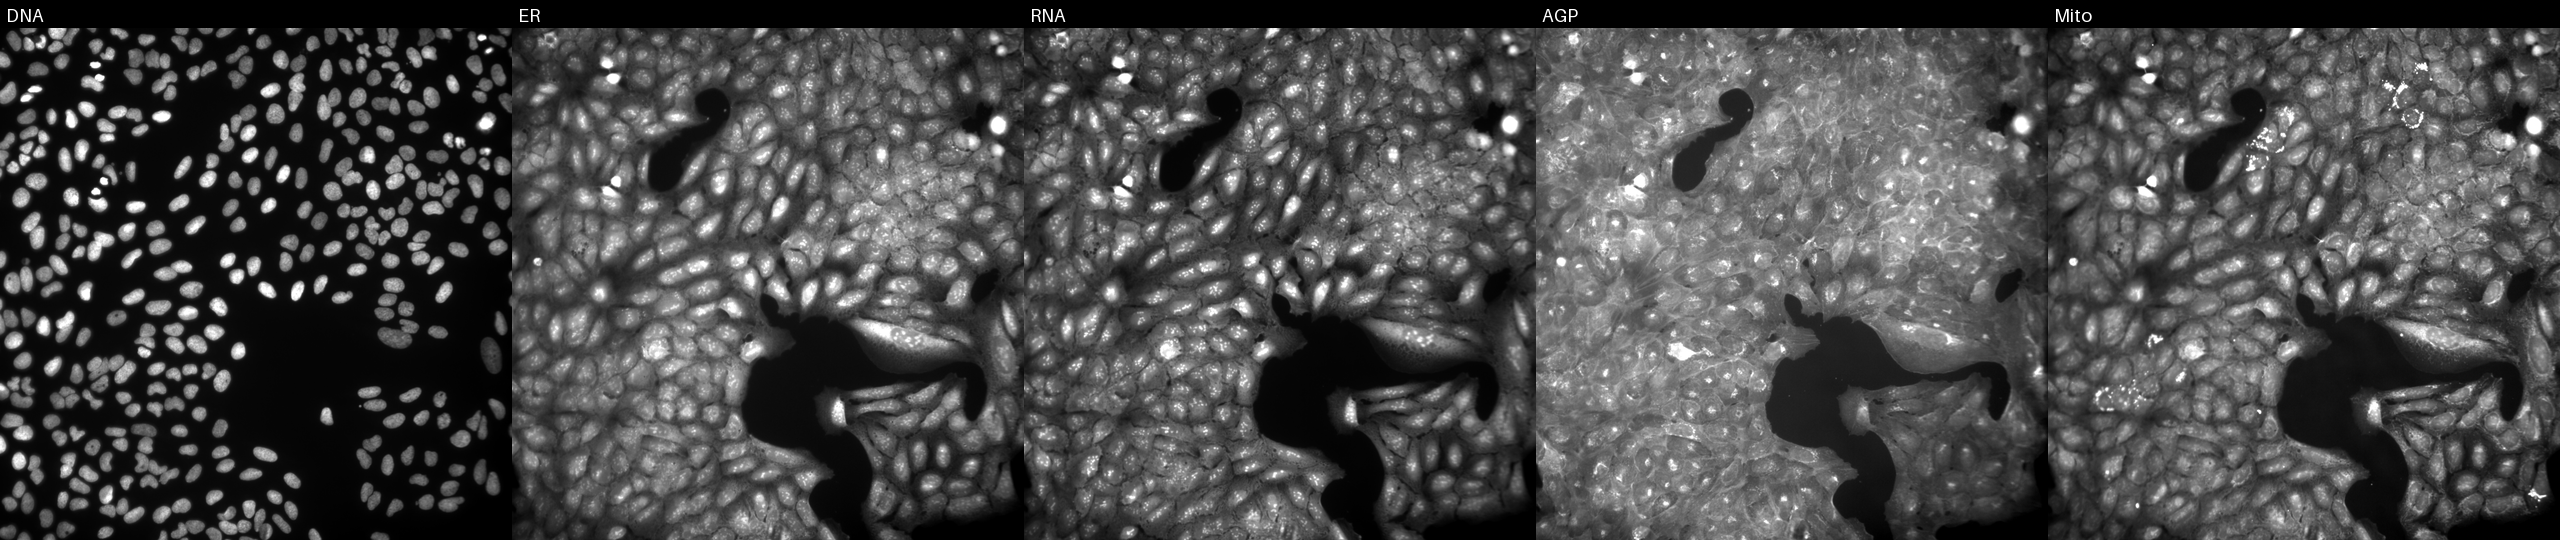
Five-channel Cell Painting image of U2OS cells perturbed with a small-molecule compound (InChIKey YXZBNHDVRXRUBE-UHFFFAOYSA-N). Channels (left→right): Hoechst 33342, concanavalin A, SYTO 14, phalloidin and WGA, MitoTracker. Source 9, plate GR00003381, well J44.